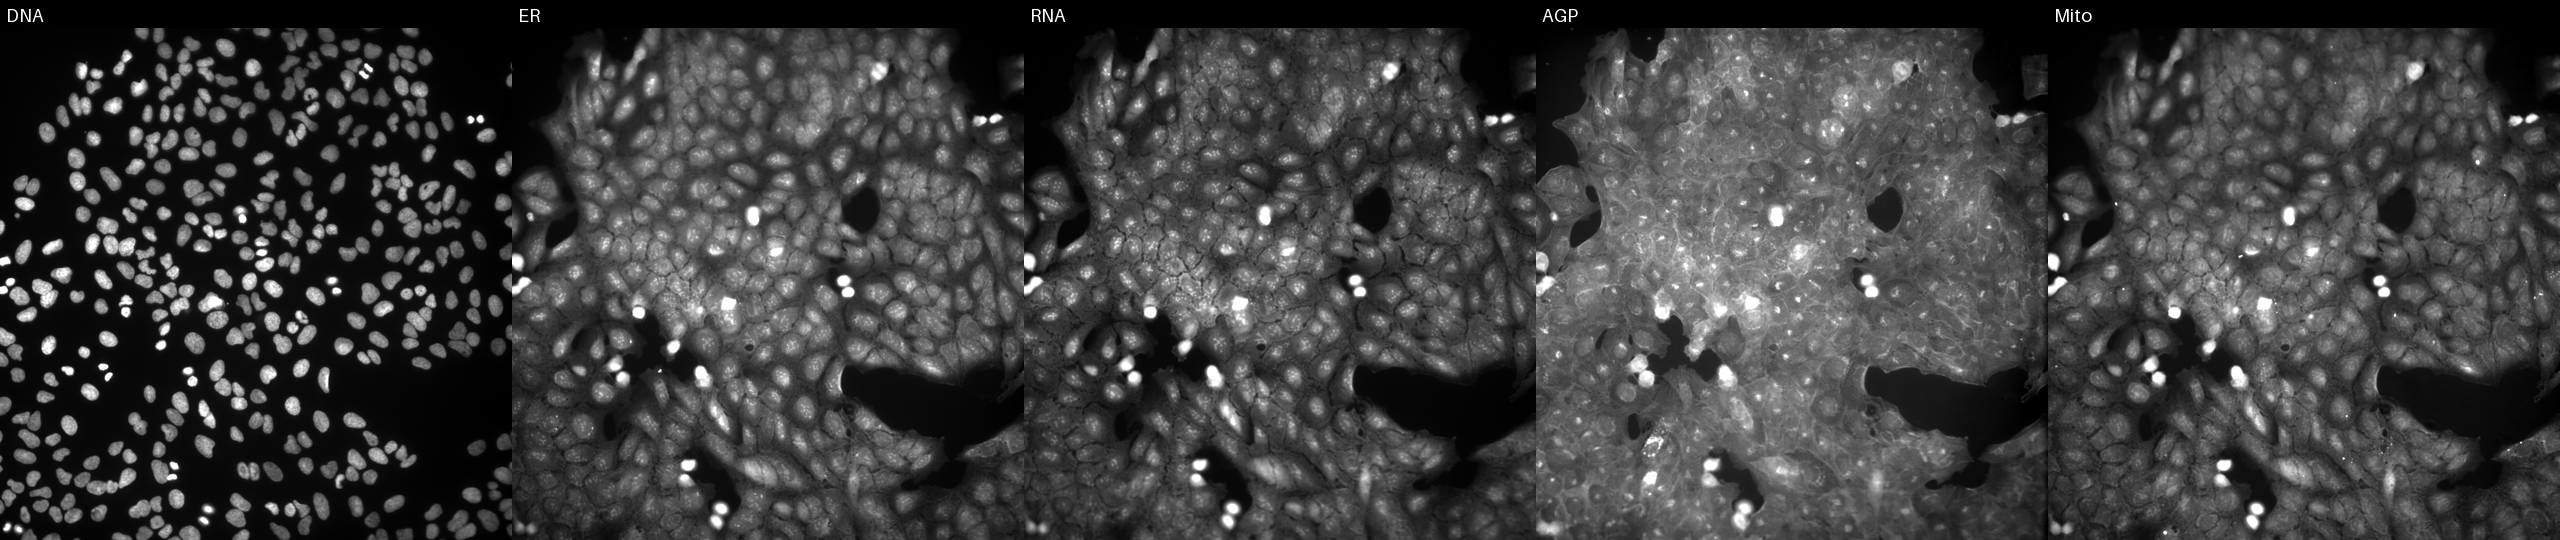
This image strip shows the five Cell Painting channels for a single field of U2OS cells perturbed with a small-molecule compound (InChIKey HWNQHEGRJRNZHM-UHFFFAOYSA-N) (JUMP id JCP2022_033052). The five panels, left to right, show DNA (nuclei); ER (endoplasmic reticulum); RNA (nucleoli and cytoplasmic RNA); AGP (actin cytoskeleton, Golgi, and plasma membrane); Mito (mitochondria).